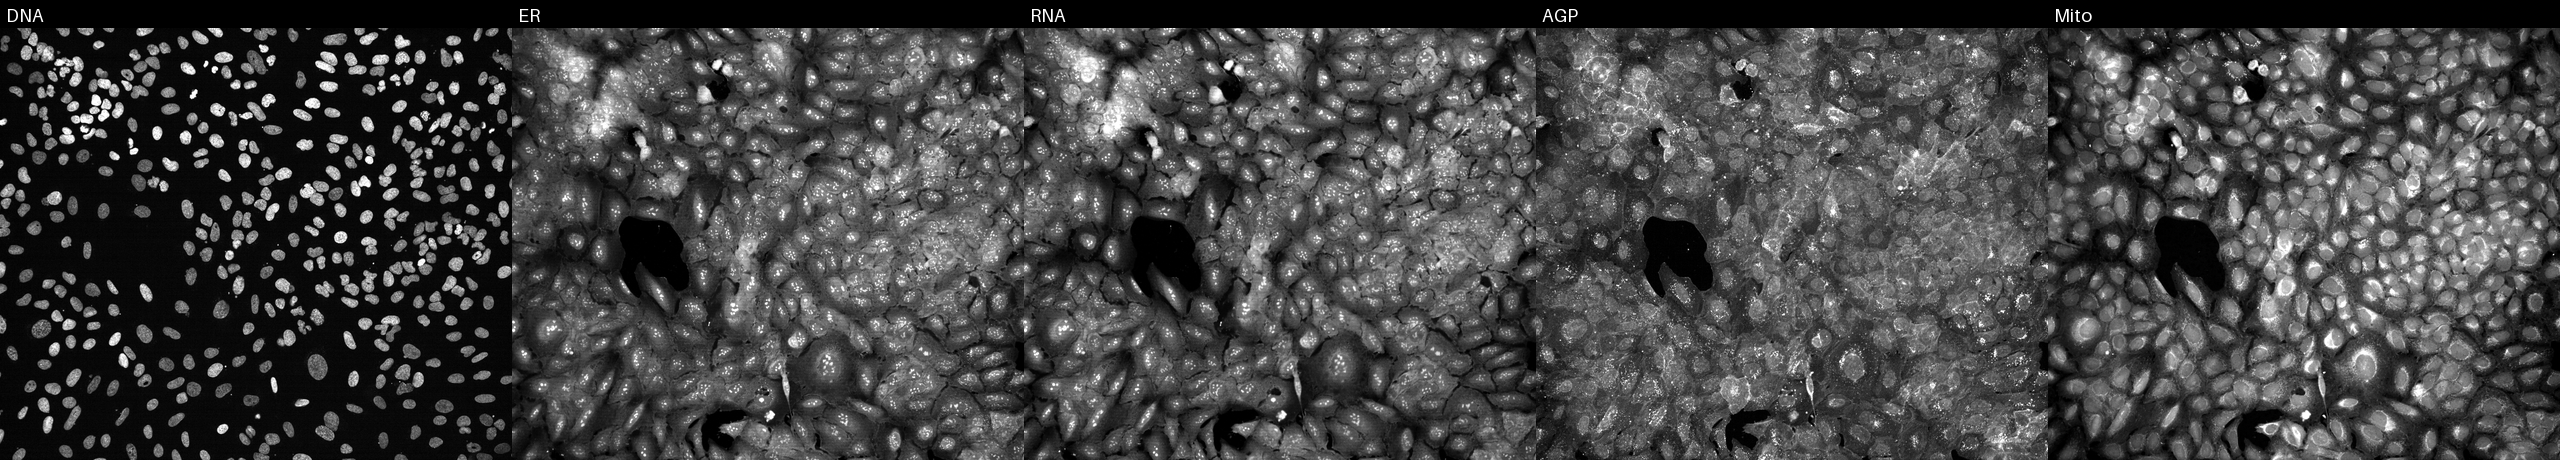
Five-channel Cell Painting image of U2OS cells following CRISPR knockout of CD72 (JUMP id JCP2022_801164). Panels show, left to right, Hoechst 33342, concanavalin A, SYTO 14, phalloidin and WGA, MitoTracker.